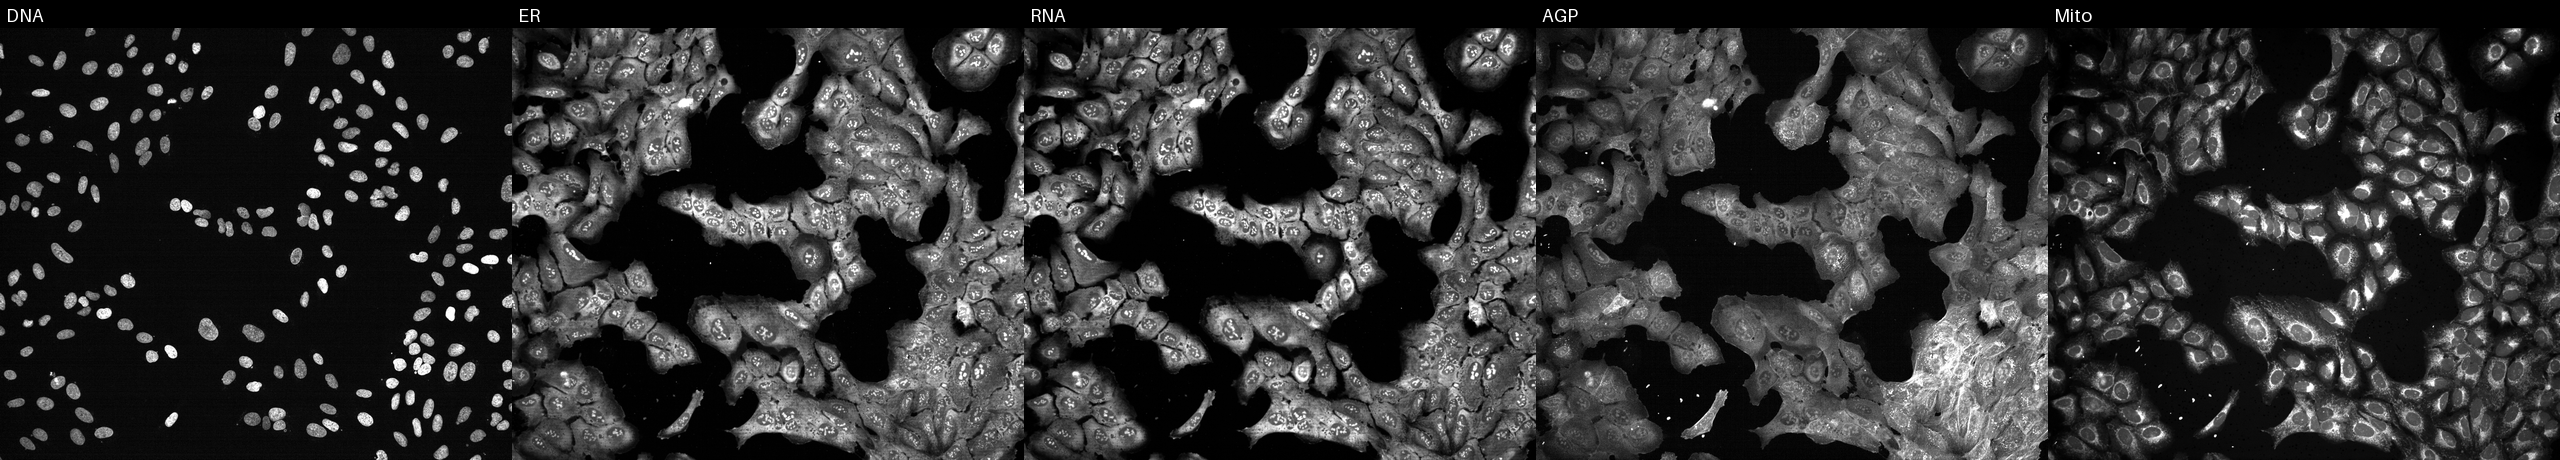
JUMP Cell Painting — CRISPR plate. U2OS cells following CRISPR knockout of TDO2 (JUMP id JCP2022_807011). Channels (left→right): DNA (nuclei); ER (endoplasmic reticulum); RNA (nucleoli and cytoplasmic RNA); AGP (actin cytoskeleton, Golgi, and plasma membrane); Mito (mitochondria).